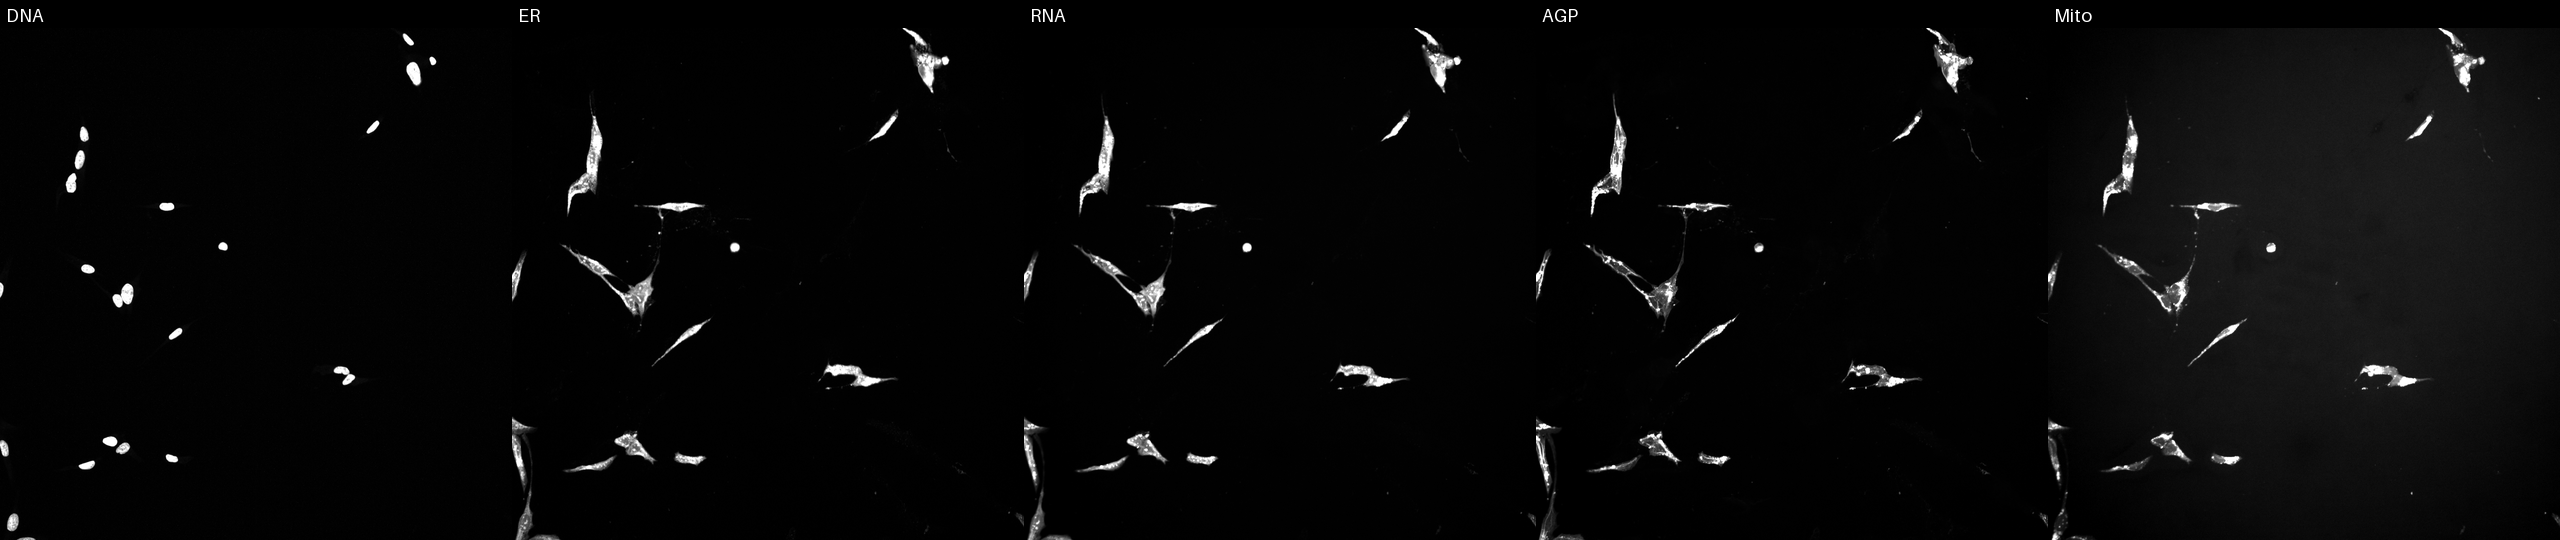
This image strip shows the five Cell Painting channels for a single field of U2OS cells treated with a small-molecule compound [SMILES: CCCc1cc(C)[nH]c(=O)c1CNC(=O)c1cc(-c2ccc(N3CCN(C(C)C)CC3)nc2)cc2c1cnn2C(C)C]. Channels (left→right): DNA (nuclei); ER (endoplasmic reticulum); RNA (nucleoli and cytoplasmic RNA); AGP (actin cytoskeleton, Golgi, and plasma membrane); Mito (mitochondria). Source 10, plate Dest210726-160150, well M05.